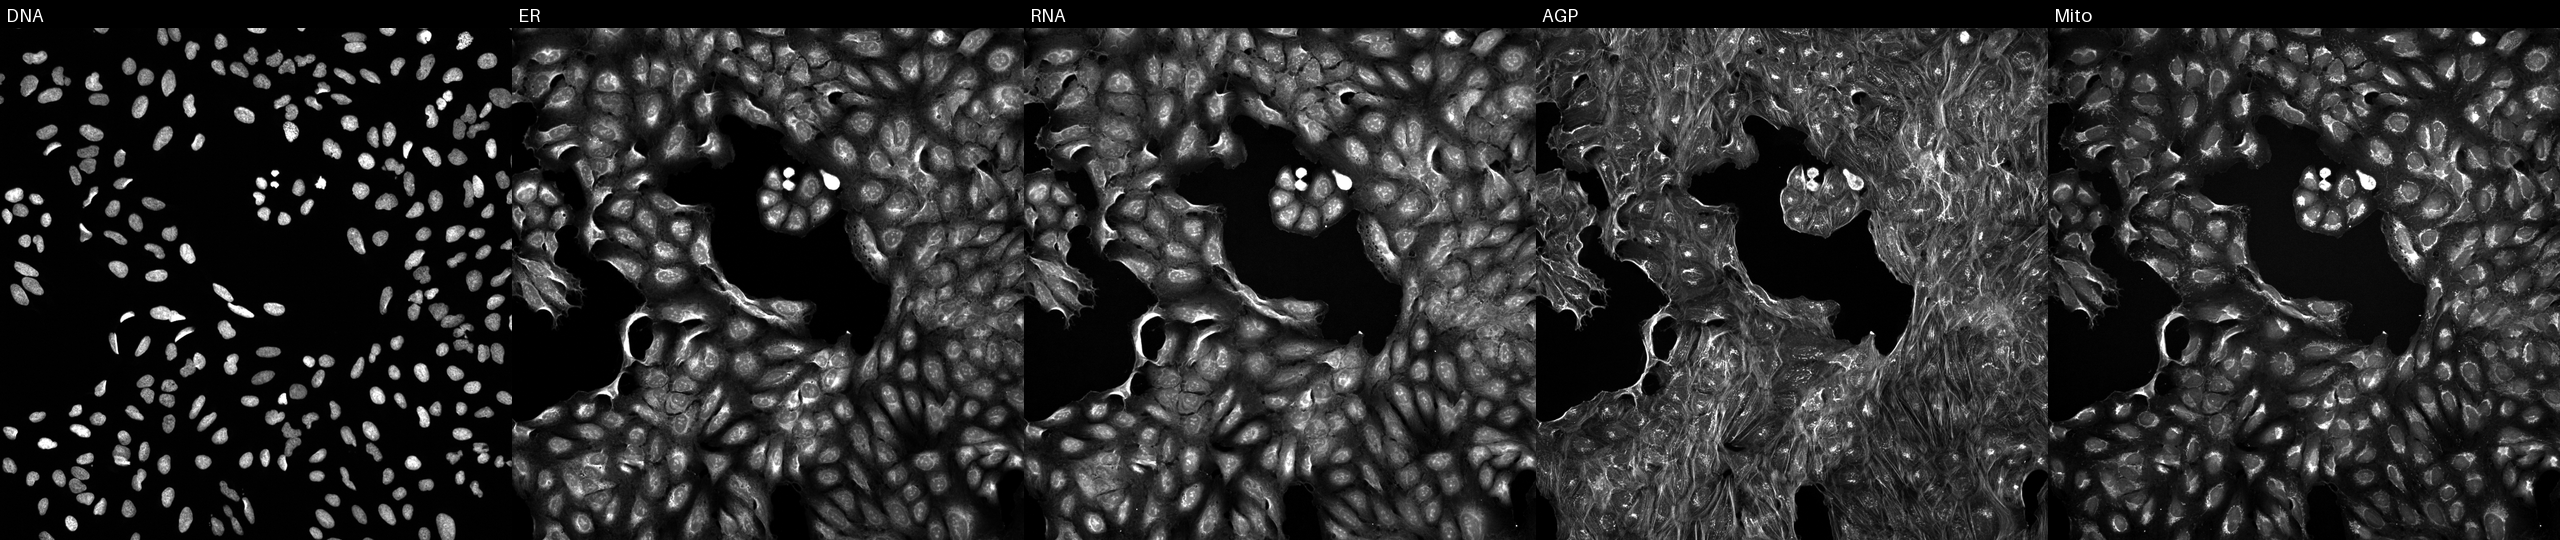
JUMP Cell Painting — TARGET2 plate. U2OS cells treated with a small-molecule compound (InChIKey QQGWEXFLMJGCAL-UHFFFAOYSA-N) (JUMP id JCP2022_075182). The five panels, left to right, show DNA, ER, RNA, AGP, and Mito.